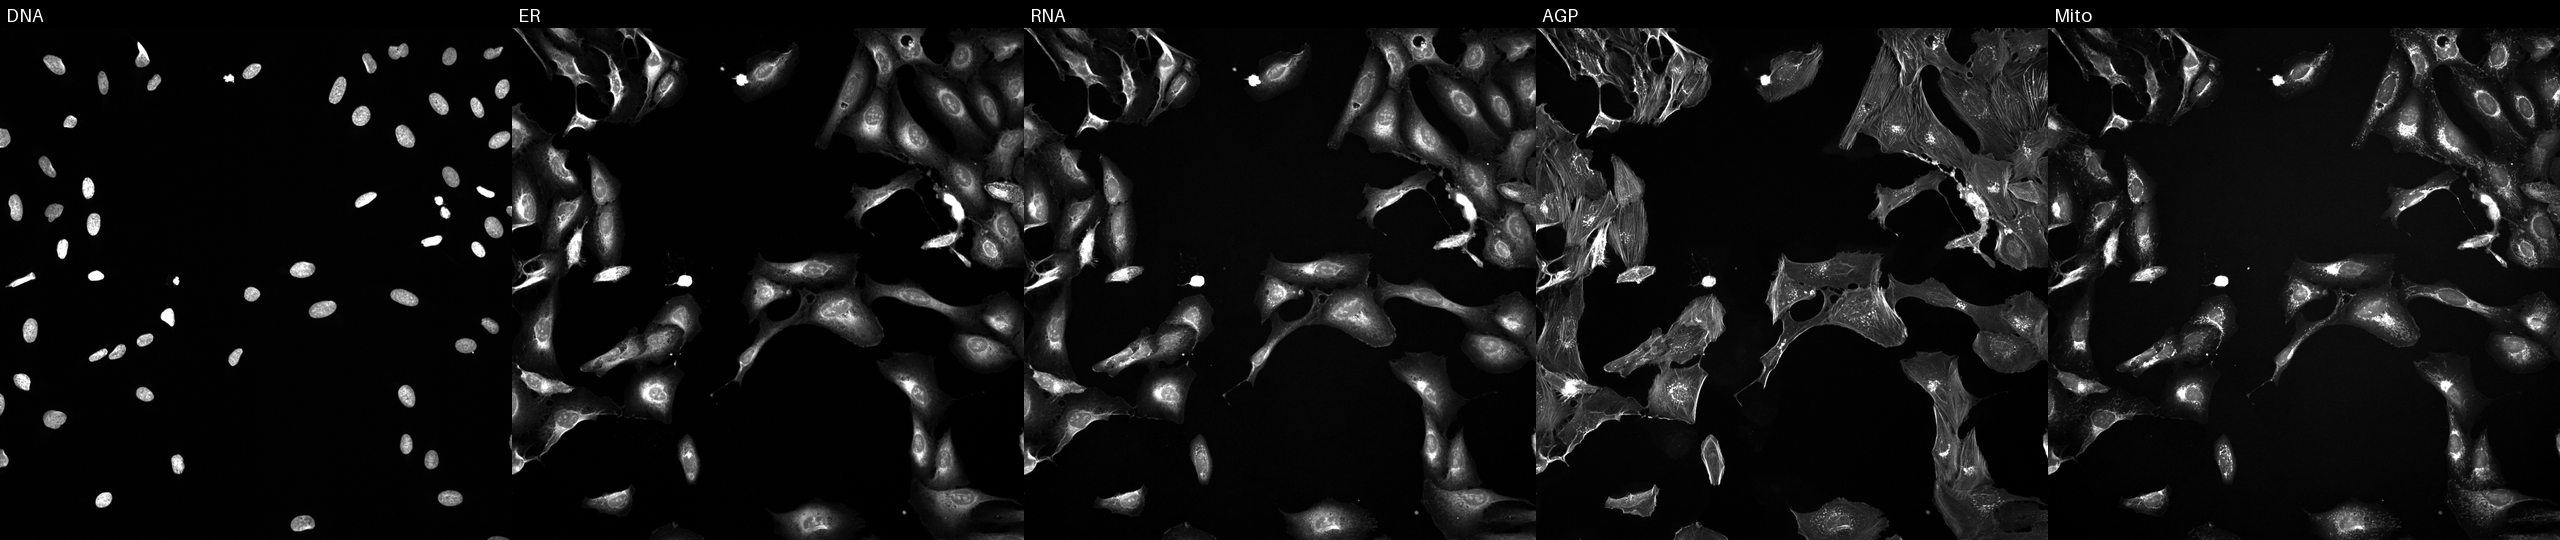
This image strip shows the five Cell Painting channels for a single field of U2OS cells exposed to a small-molecule compound. Panels show, left to right, DNA, ER, RNA, AGP, and Mito.